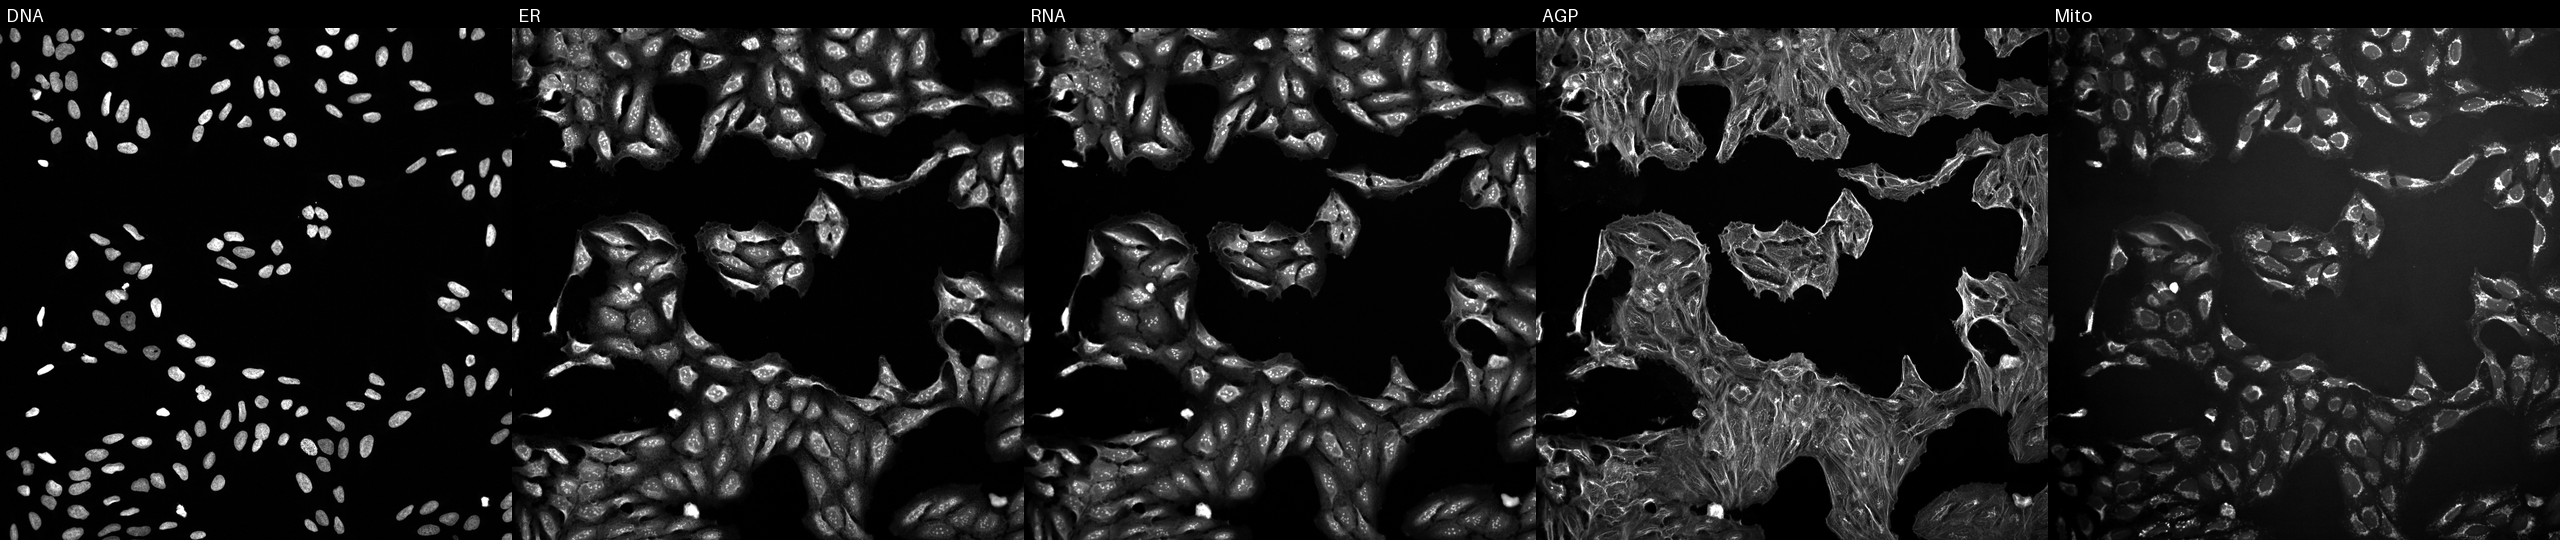
Five-channel Cell Painting image of U2OS cells exposed to a small-molecule compound (InChIKey NGTDJJKTGRNNAU-UHFFFAOYSA-N) (JUMP id JCP2022_058889). Channels (left→right): Hoechst 33342, concanavalin A, SYTO 14, phalloidin and WGA, MitoTracker.